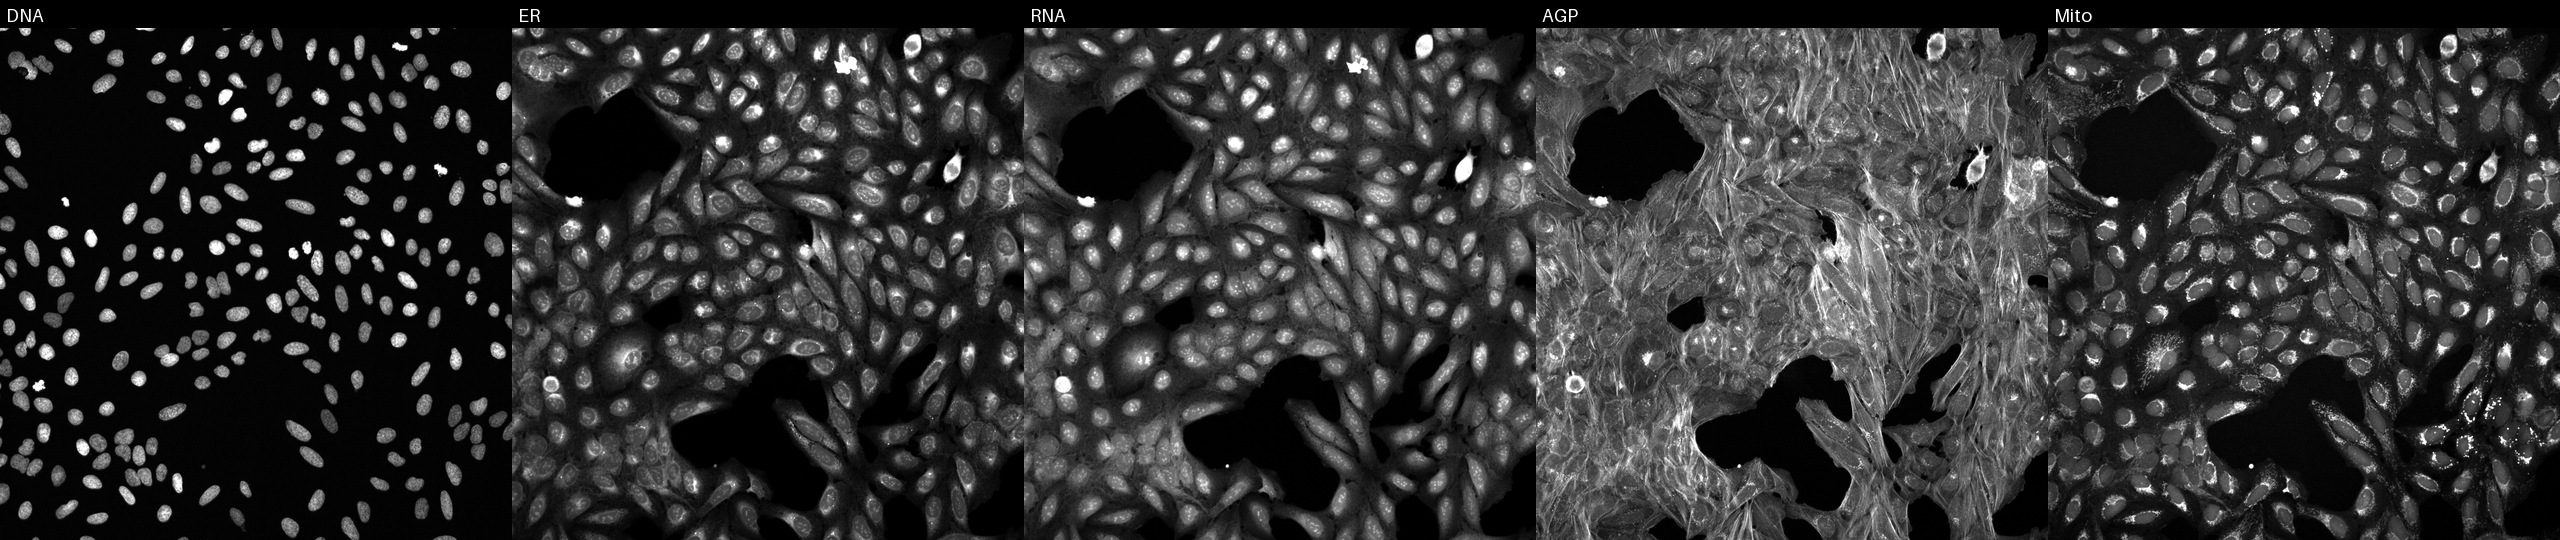
High-content fluorescence microscopy (Cell Painting). Cell line: U2OS. Perturbation: treated with a small-molecule compound (InChIKey BCZUAADEACICHN-UHFFFAOYSA-N) (JUMP id JCP2022_005529). Channels (left→right): DNA (nuclei); ER (endoplasmic reticulum); RNA (nucleoli and cytoplasmic RNA); AGP (actin cytoskeleton, Golgi, and plasma membrane); Mito (mitochondria).